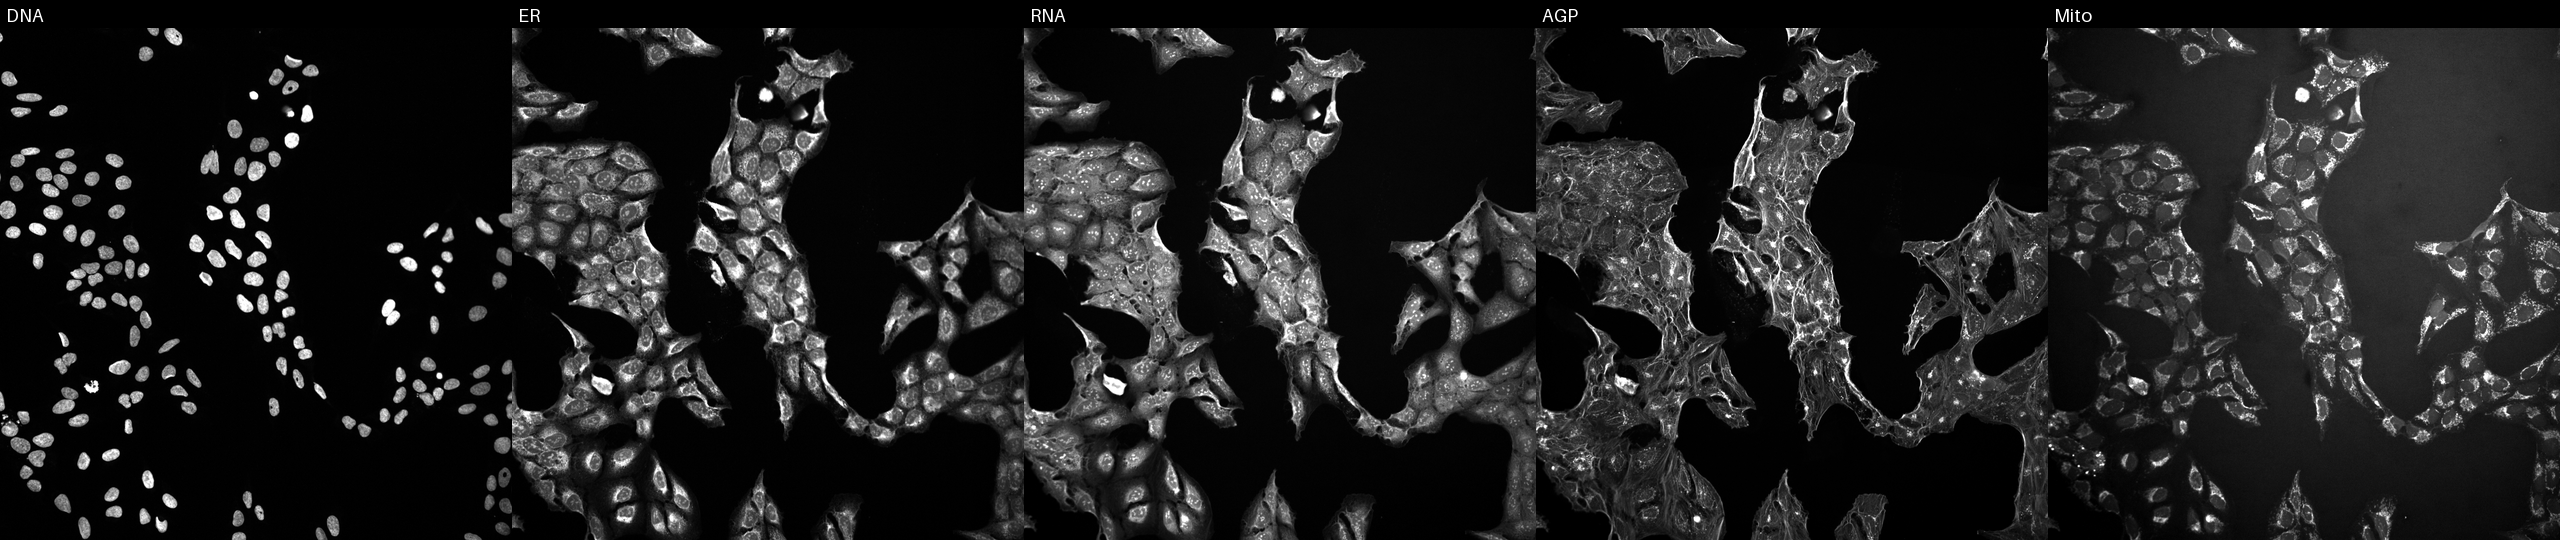
High-content fluorescence microscopy (Cell Painting). Cell line: U2OS. Perturbation: perturbed with a small-molecule compound (InChIKey WEUCDJCFJHYFRL-UHFFFAOYSA-N) [SMILES: CN1CCCN(C(c2ccccc2)c2ccc(Cl)cc2)CC1]. The five panels, left to right, show DNA, ER, RNA, AGP, and Mito.